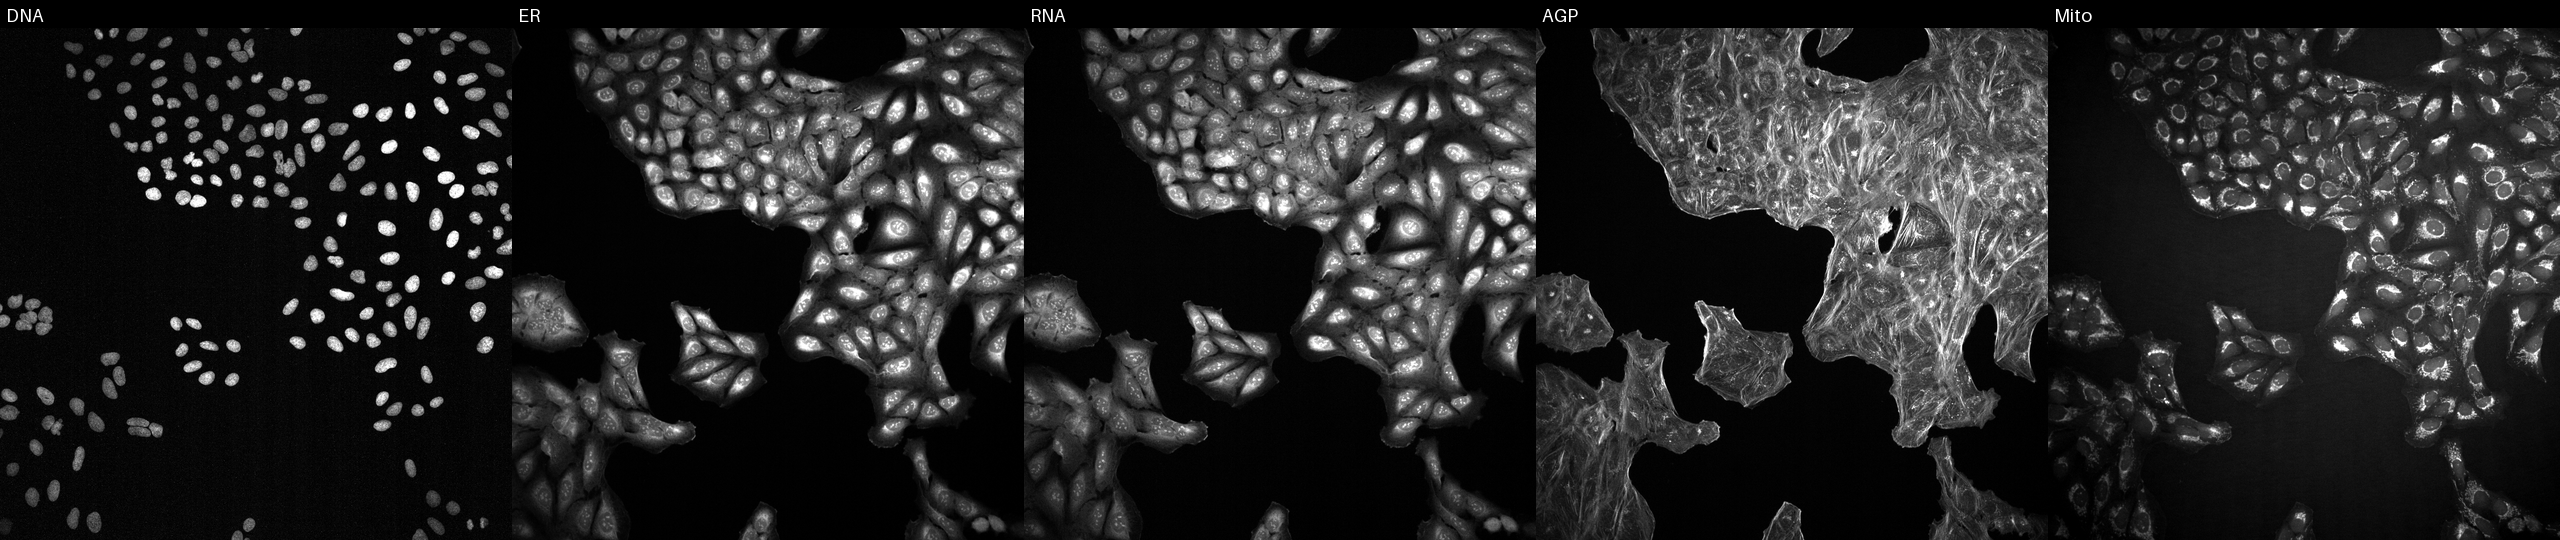
The five panels, left to right, show DNA (nuclei); ER (endoplasmic reticulum); RNA (nucleoli and cytoplasmic RNA); AGP (actin cytoskeleton, Golgi, and plasma membrane); Mito (mitochondria). U2OS osteosarcoma cells treated with DMSO vehicle only (negative control). Cell Painting assay, JUMP-CP dataset.